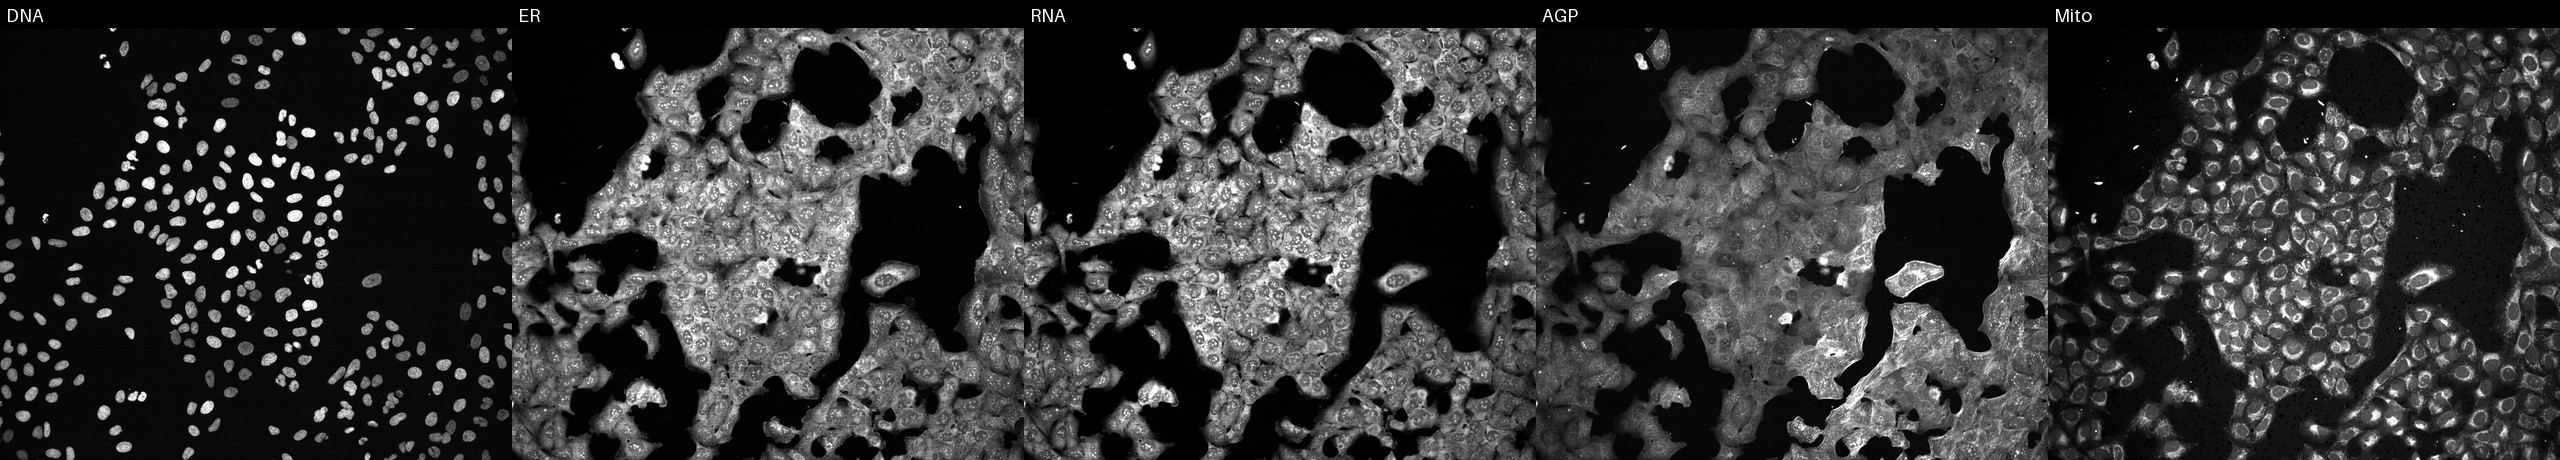
High-content fluorescence microscopy (Cell Painting). Cell line: U2OS. Perturbation: exposed to the positive-control compound NVS-PAK1-1. Channels (left→right): DNA (nuclei); ER (endoplasmic reticulum); RNA (nucleoli and cytoplasmic RNA); AGP (actin cytoskeleton, Golgi, and plasma membrane); Mito (mitochondria). Source 13, plate CP-CC9-R2-01, well K24.